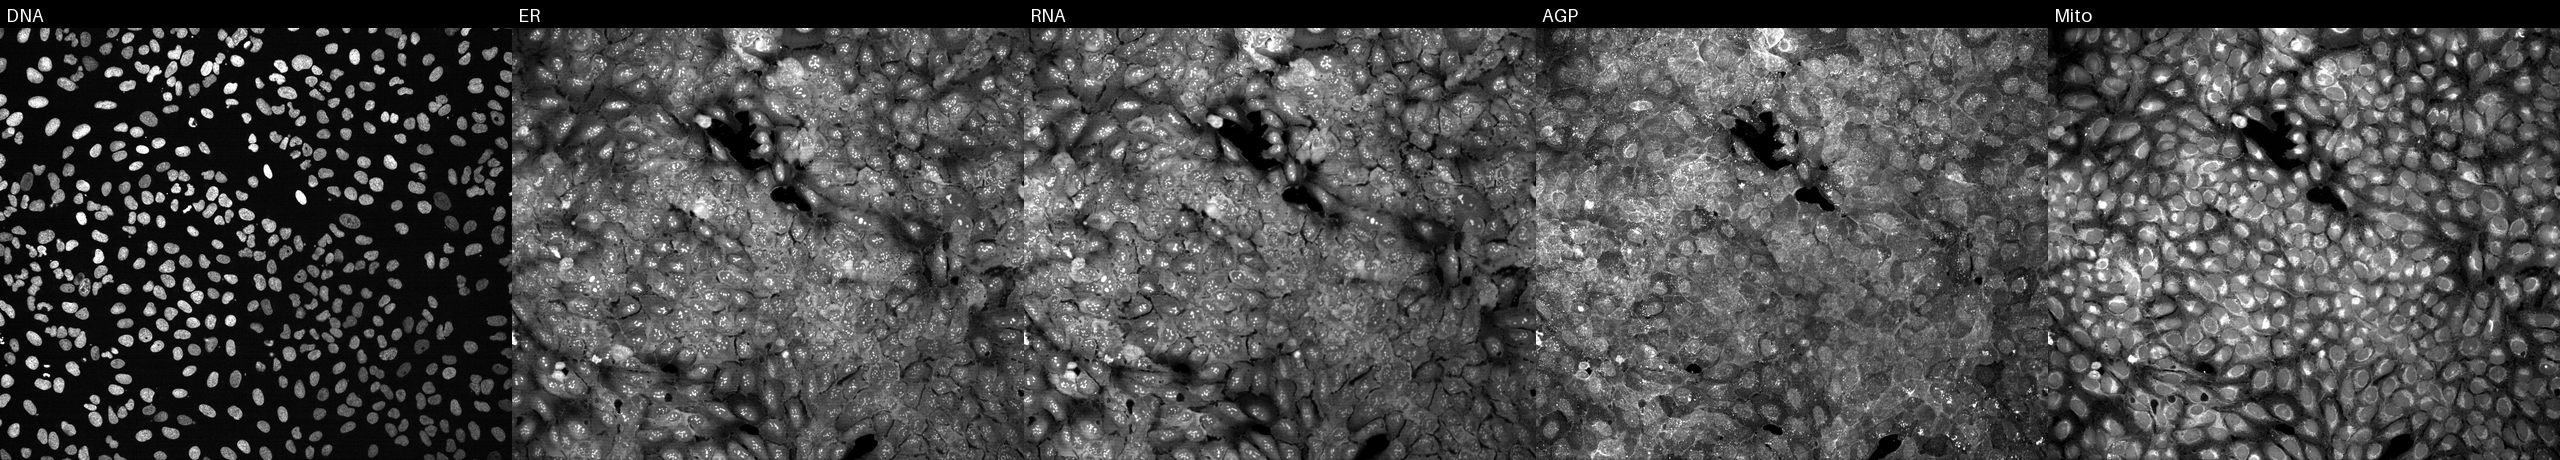
From left to right: DNA, ER, RNA, AGP, and Mito. U2OS osteosarcoma cells with SMYD3 knocked out by CRISPR (JUMP id JCP2022_806657). Cell Painting assay, JUMP-CP dataset.